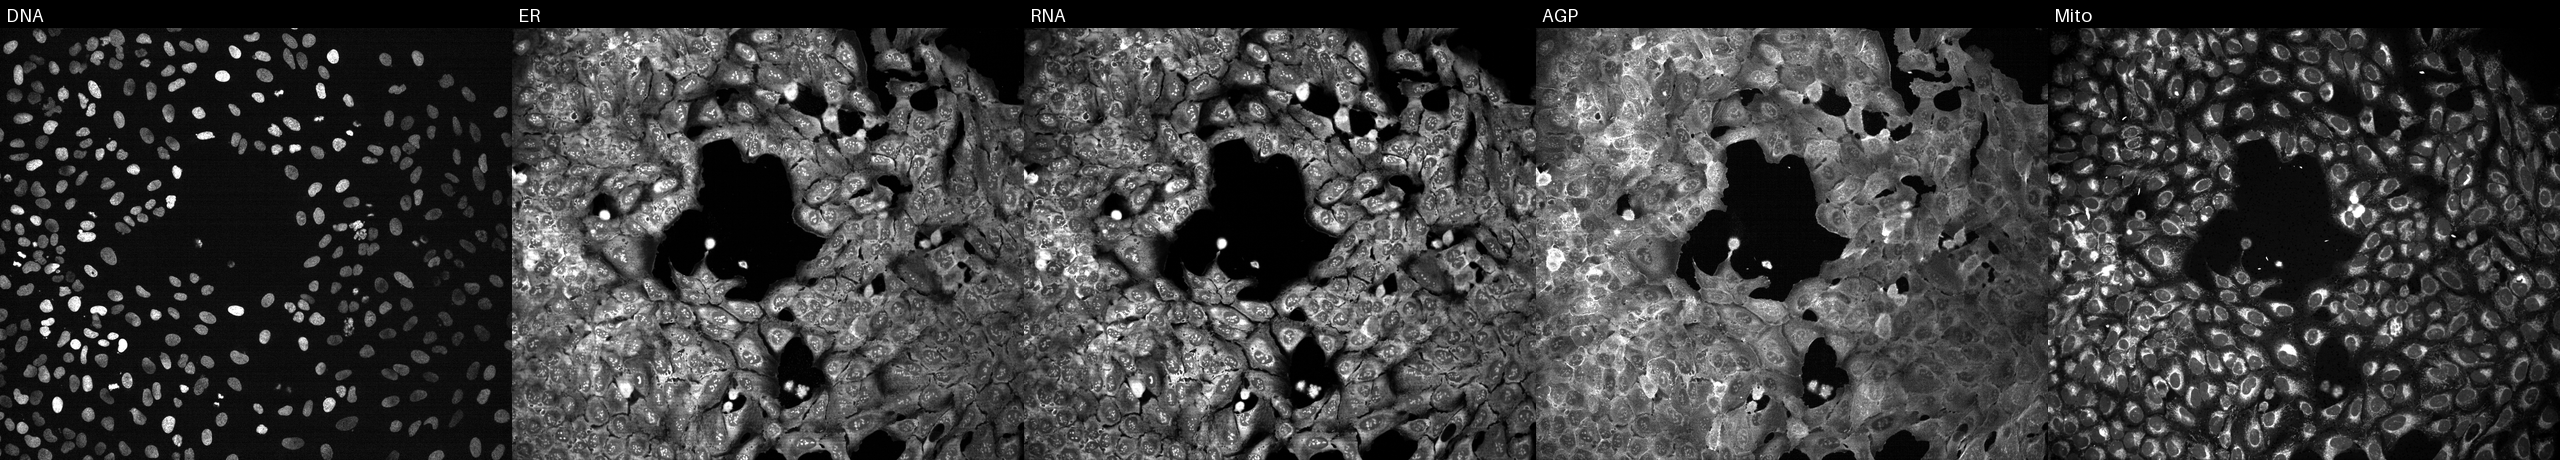
High-content fluorescence microscopy (Cell Painting). Cell line: U2OS. Perturbation: CRISPR-edited to disrupt AARSD1 (JUMP id JCP2022_800013). The five panels, left to right, show Hoechst 33342, concanavalin A, SYTO 14, phalloidin and WGA, MitoTracker. Source 13, plate CP-CC9-R3-01, well B19.